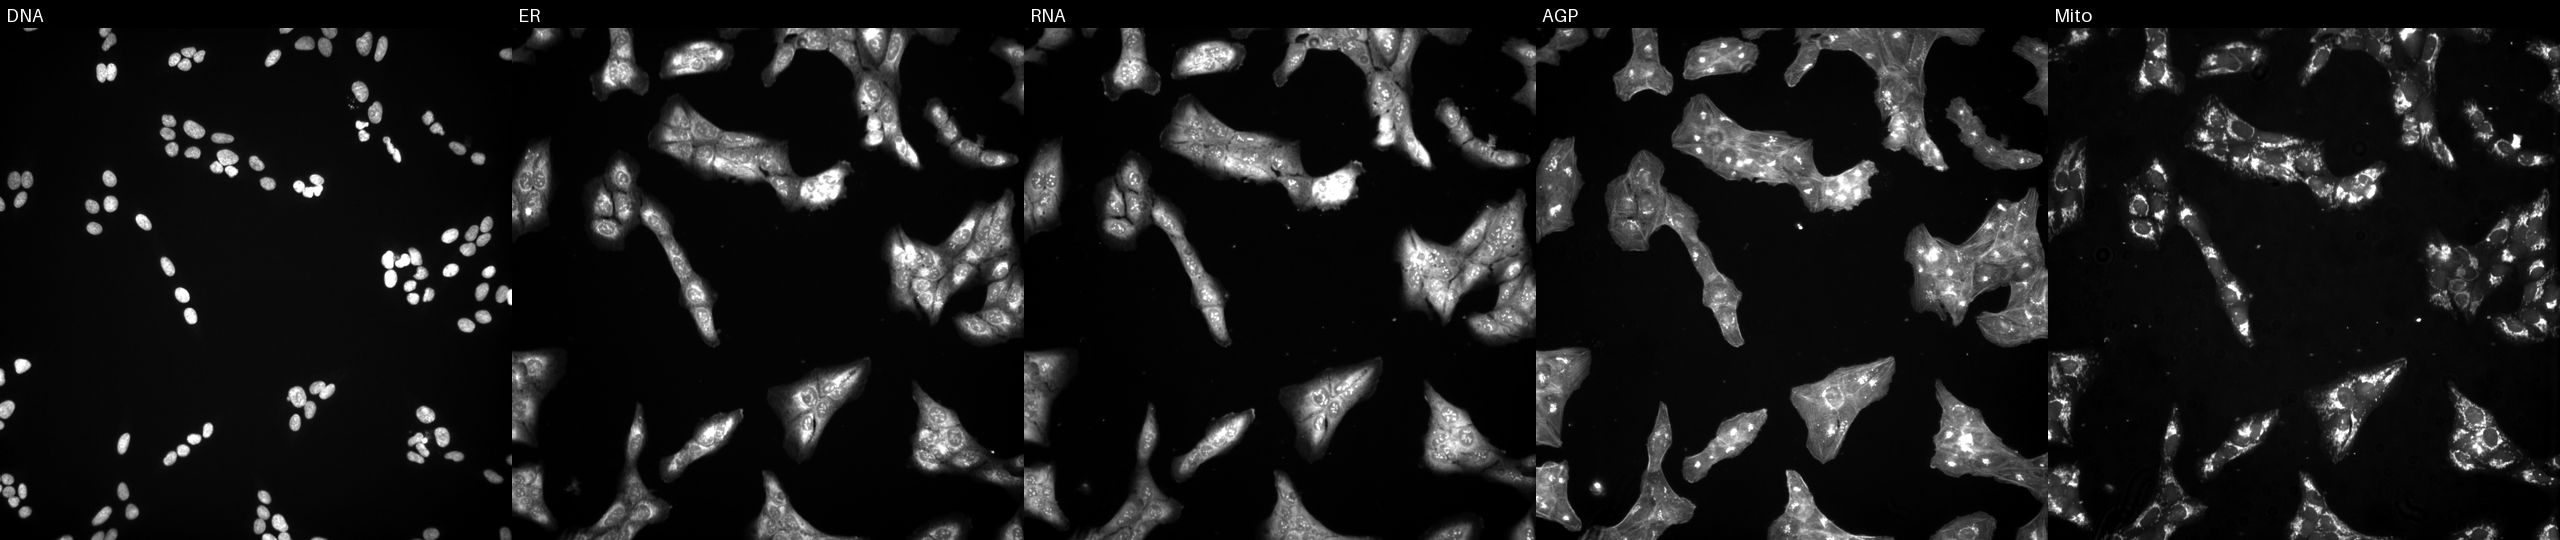
This image strip shows the five Cell Painting channels for a single field of U2OS cells treated with a small-molecule compound (InChIKey LGMZZYMIPZGPSU-UHFFFAOYSA-N) (JUMP id JCP2022_049277). The five panels, left to right, show Hoechst 33342, concanavalin A, SYTO 14, phalloidin and WGA, MitoTracker. Source 3, plate BR5867a3, well M19.